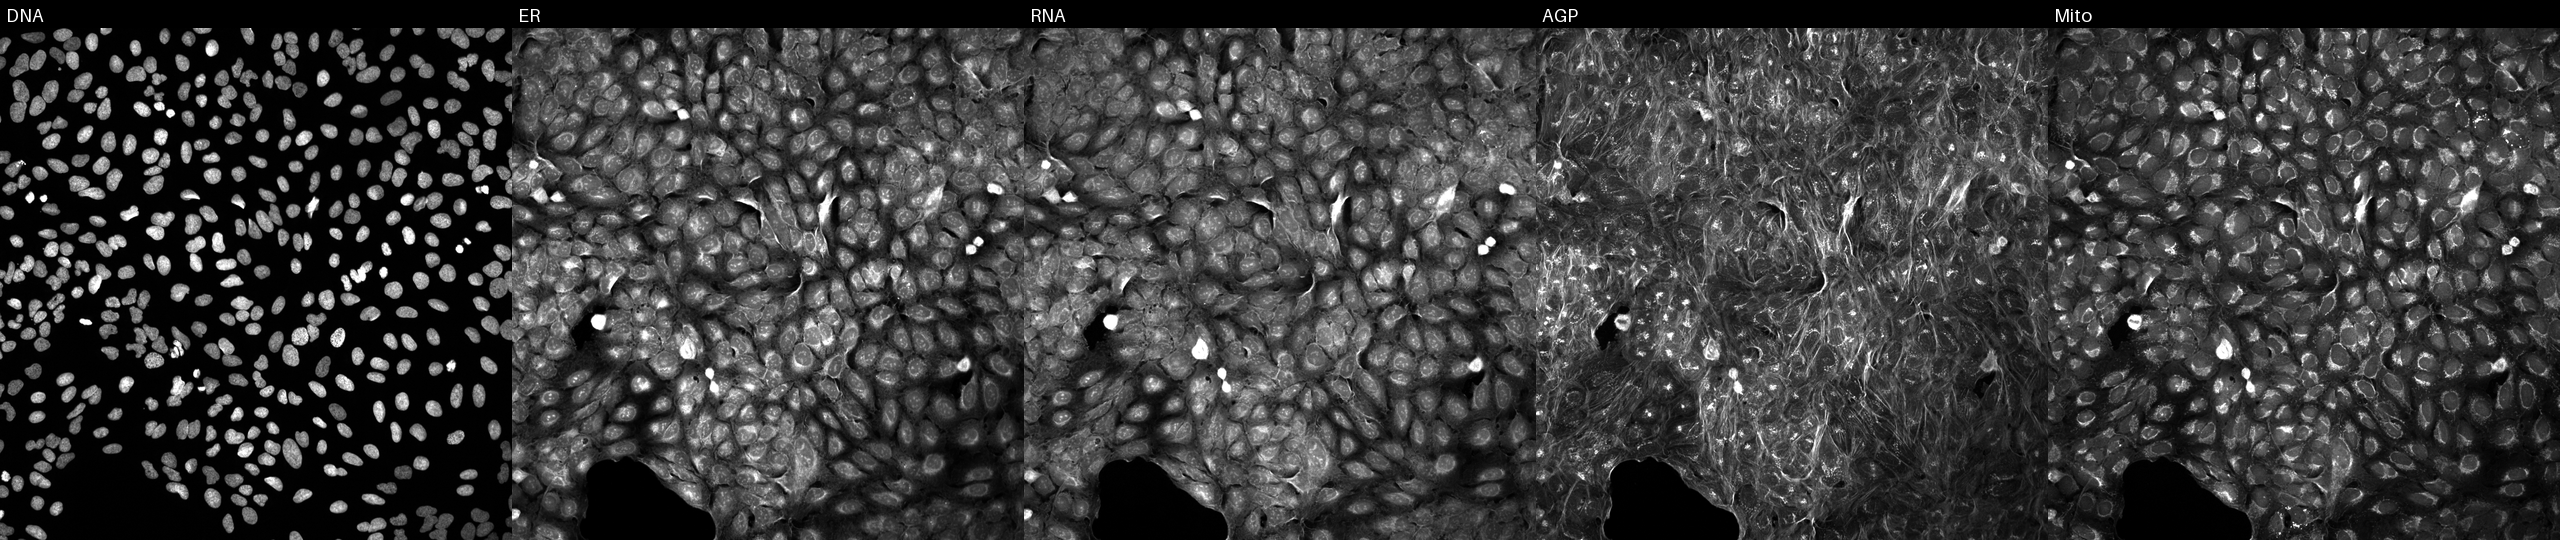
Panels show, left to right, DNA (nuclei); ER (endoplasmic reticulum); RNA (nucleoli and cytoplasmic RNA); AGP (actin cytoskeleton, Golgi, and plasma membrane); Mito (mitochondria). U2OS osteosarcoma cells treated with a small-molecule compound (InChIKey UQNAFPHGVPVTAL-UHFFFAOYSA-N) [SMILES: NS(=O)(=O)c1cccc2c1c([N+](=O)[O-])cc1[nH]c(=O)c(=O)[nH]c12] (JUMP id JCP2022_090884). Cell Painting assay, JUMP-CP dataset. Source 5, plate ACPJUM012, well N23.